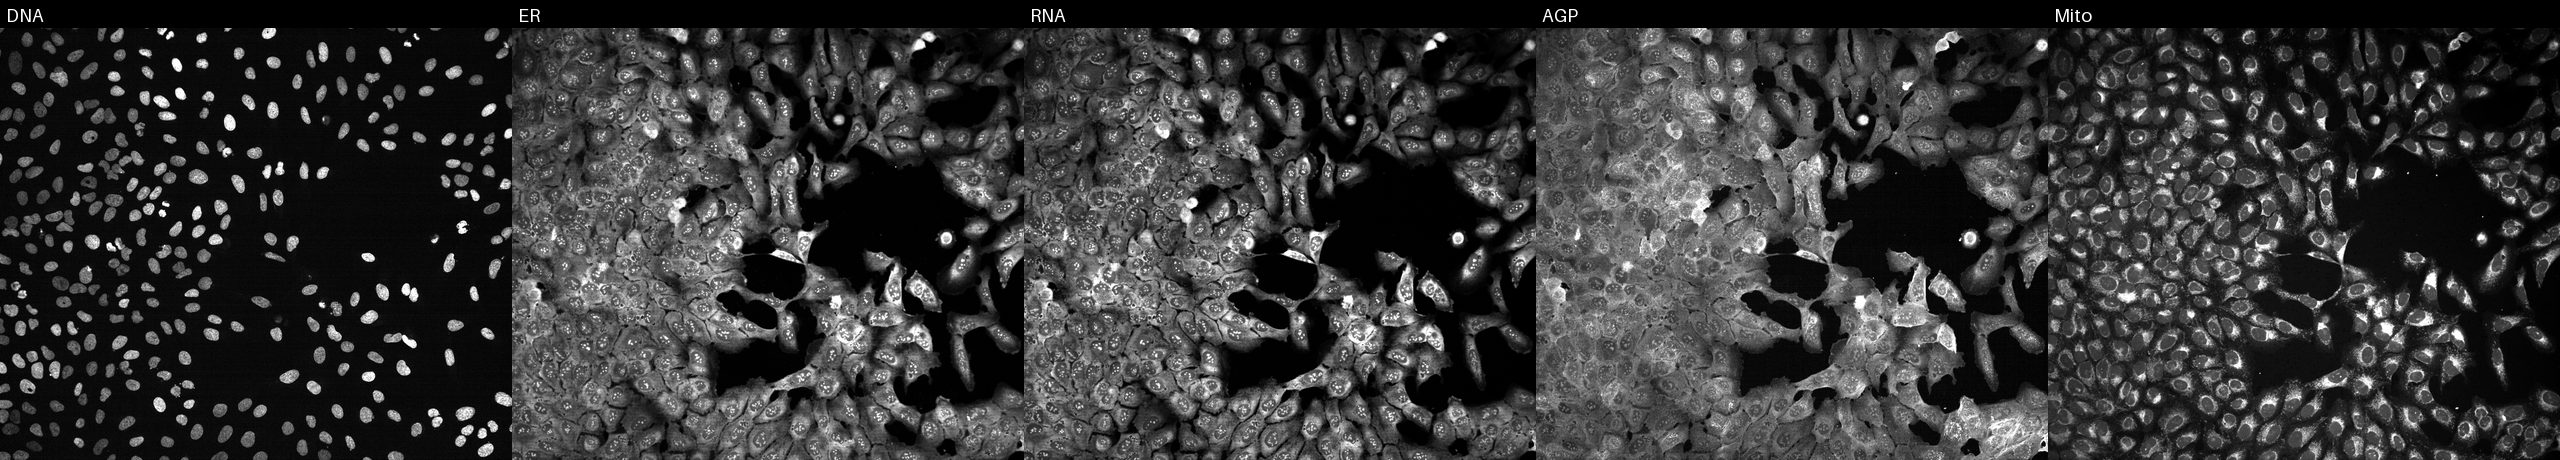
From left to right: DNA (nuclei); ER (endoplasmic reticulum); RNA (nucleoli and cytoplasmic RNA); AGP (actin cytoskeleton, Golgi, and plasma membrane); Mito (mitochondria). U2OS osteosarcoma cells CRISPR-edited to disrupt SLC5A11. Cell Painting assay, JUMP-CP dataset. Source 13, plate CP-CC9-R3-01, well L08.